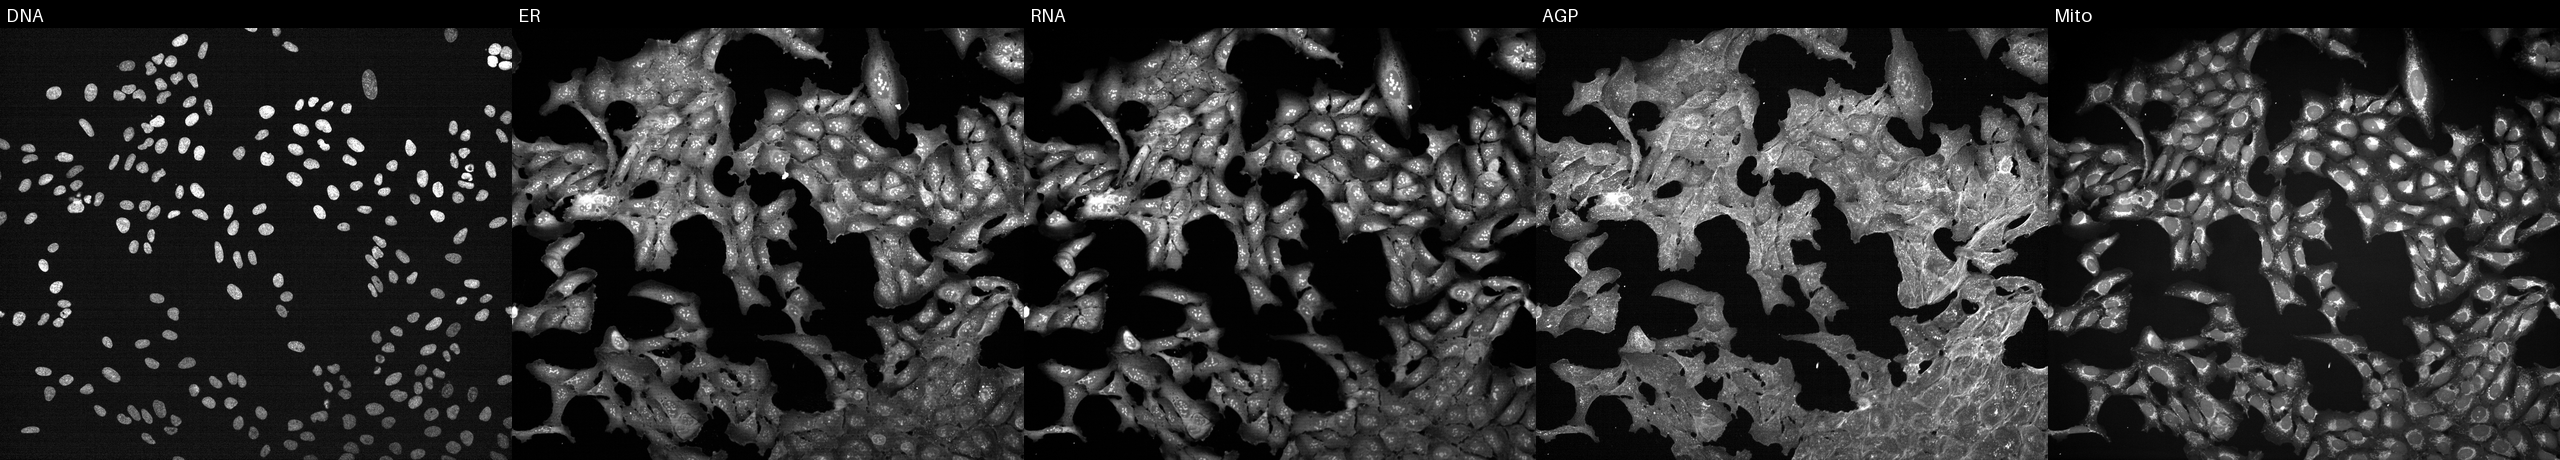
High-content fluorescence microscopy (Cell Painting). Cell line: U2OS. Perturbation: exposed to DMSO alone as a negative control. Panels show, left to right, DNA, ER, RNA, AGP, and Mito.